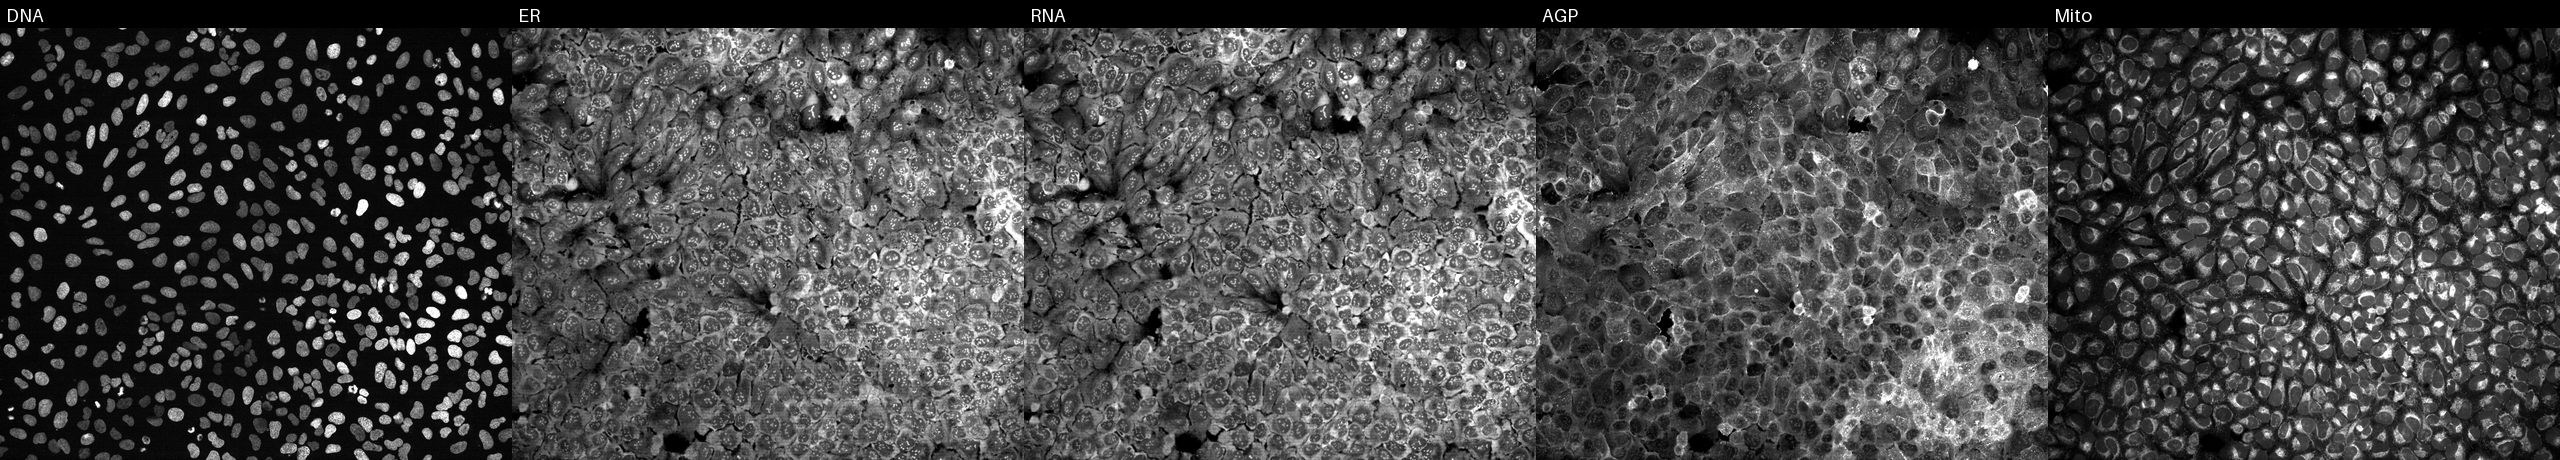
High-content fluorescence microscopy (Cell Painting). Cell line: U2OS. Perturbation: following CRISPR knockout of LIPF. Channels (left→right): Hoechst 33342, concanavalin A, SYTO 14, phalloidin and WGA, MitoTracker.